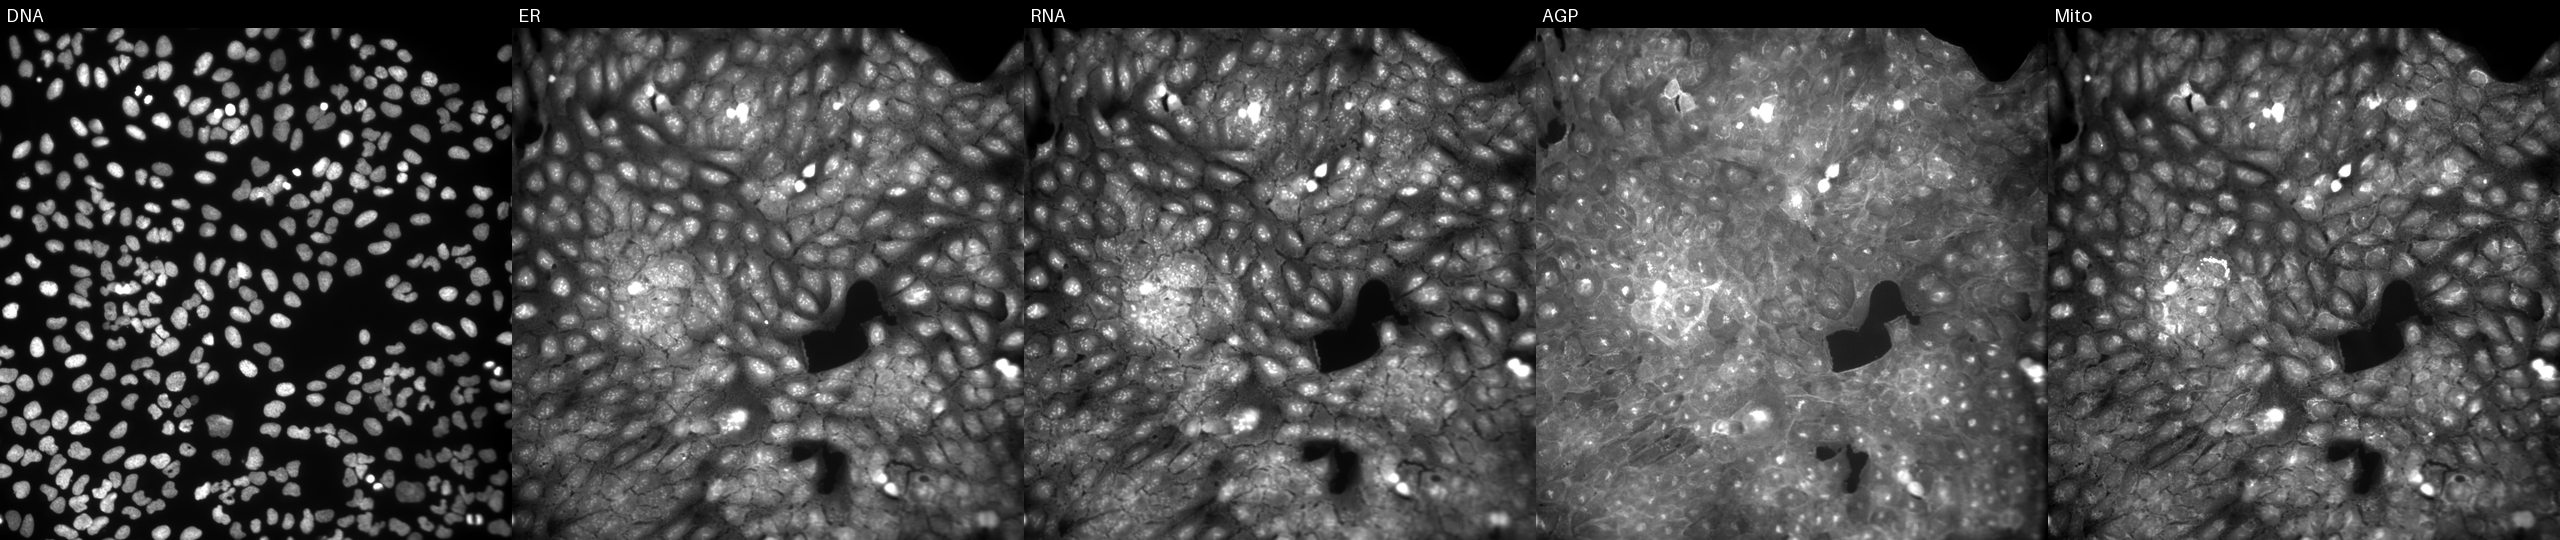
JUMP Cell Painting — COMPOUND plate. U2OS cells exposed to a small-molecule compound (InChIKey CXJGRVNUWQTPBB-UHFFFAOYSA-N). Channels (left→right): Hoechst 33342, concanavalin A, SYTO 14, phalloidin and WGA, MitoTracker.